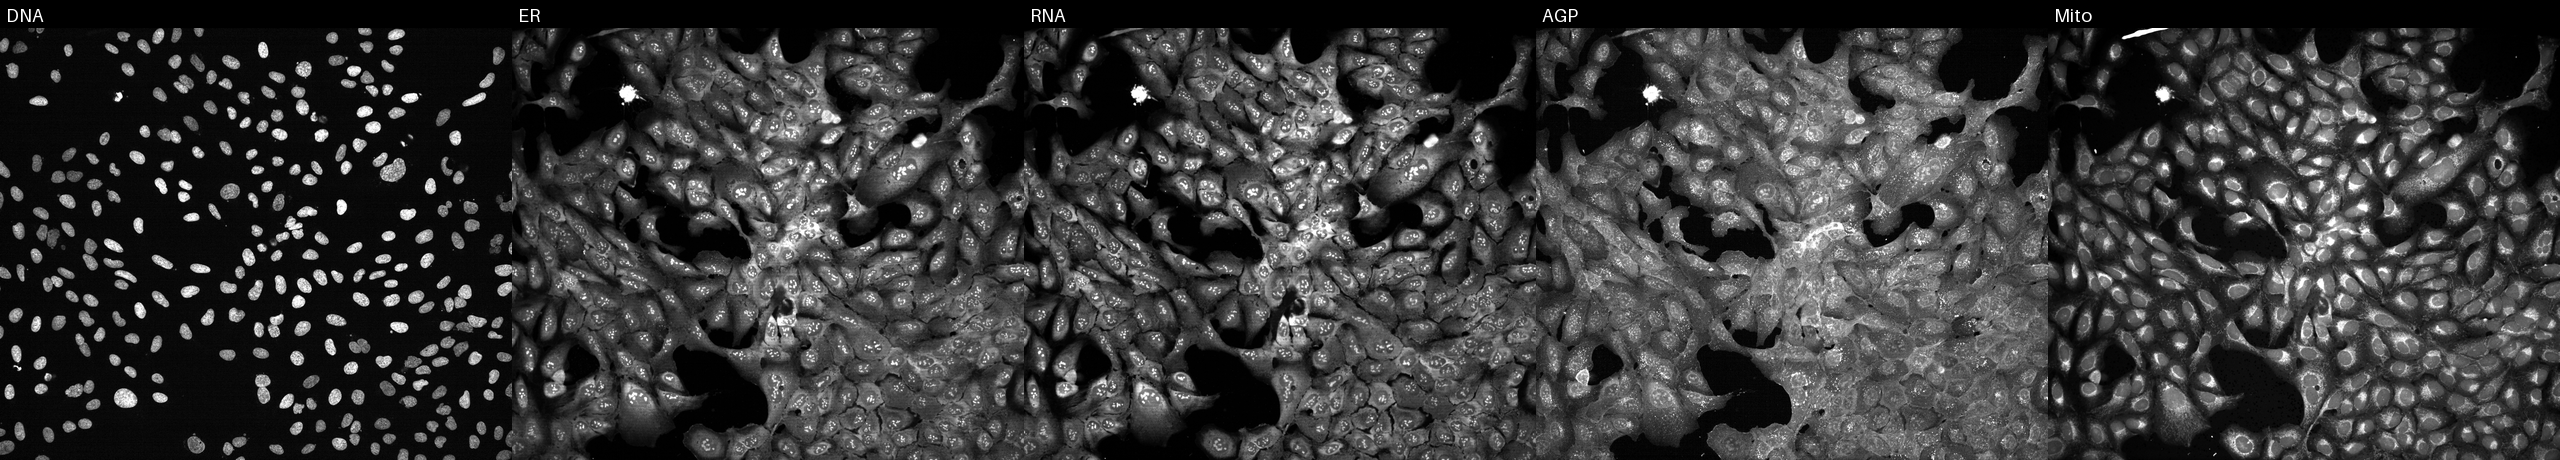
U2OS cells, Cell Painting assay, CRISPR-edited to disrupt PDGFB (JUMP id JCP2022_805008). Panels show, left to right, DNA, ER, RNA, AGP, and Mito. Each panel is percentile-stretched 16-bit fluorescence.